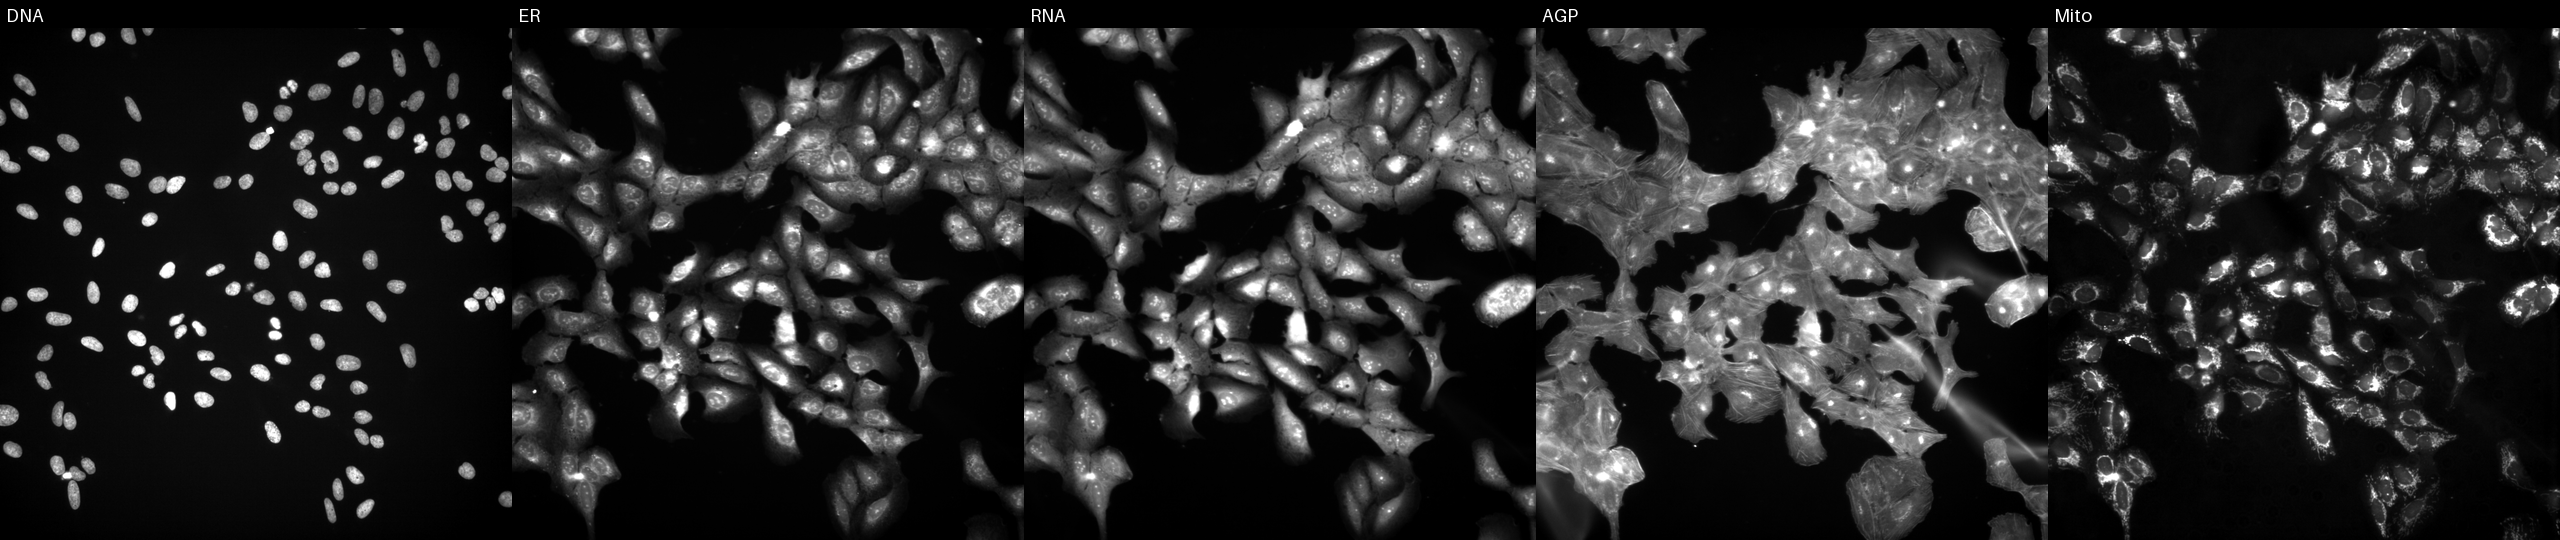
JUMP Cell Painting — TARGET2 plate. U2OS cells treated with a small-molecule compound (InChIKey OQQVFCKUDYMWGV-UHFFFAOYSA-N) (JUMP id JCP2022_065525). From left to right: Hoechst 33342, concanavalin A, SYTO 14, phalloidin and WGA, MitoTracker. Source 3, plate JCPQC053, well M14.